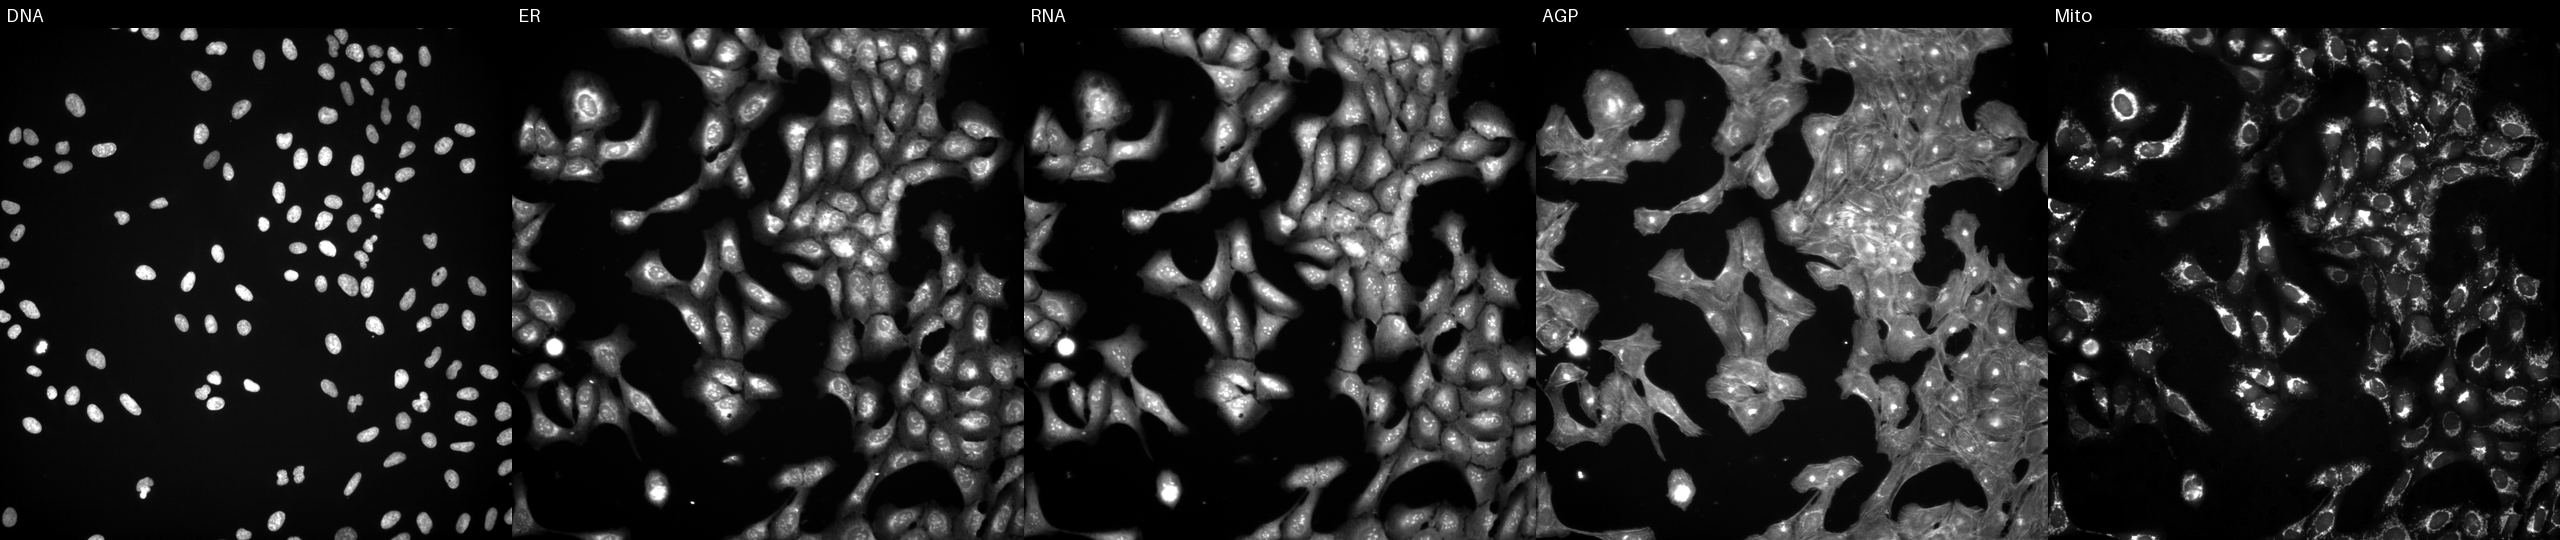
High-content fluorescence microscopy (Cell Painting). Cell line: U2OS. Perturbation: perturbed with a small-molecule compound (InChIKey WXXSNCNJFUAIDG-UHFFFAOYSA-N) [SMILES: COC(=O)N(C)c1c(N)[nH]c(-c2nn(Cc3ccccc3F)c3ncccc23)nc1=N] (JUMP id JCP2022_101929). Channels (left→right): DNA (nuclei); ER (endoplasmic reticulum); RNA (nucleoli and cytoplasmic RNA); AGP (actin cytoskeleton, Golgi, and plasma membrane); Mito (mitochondria).